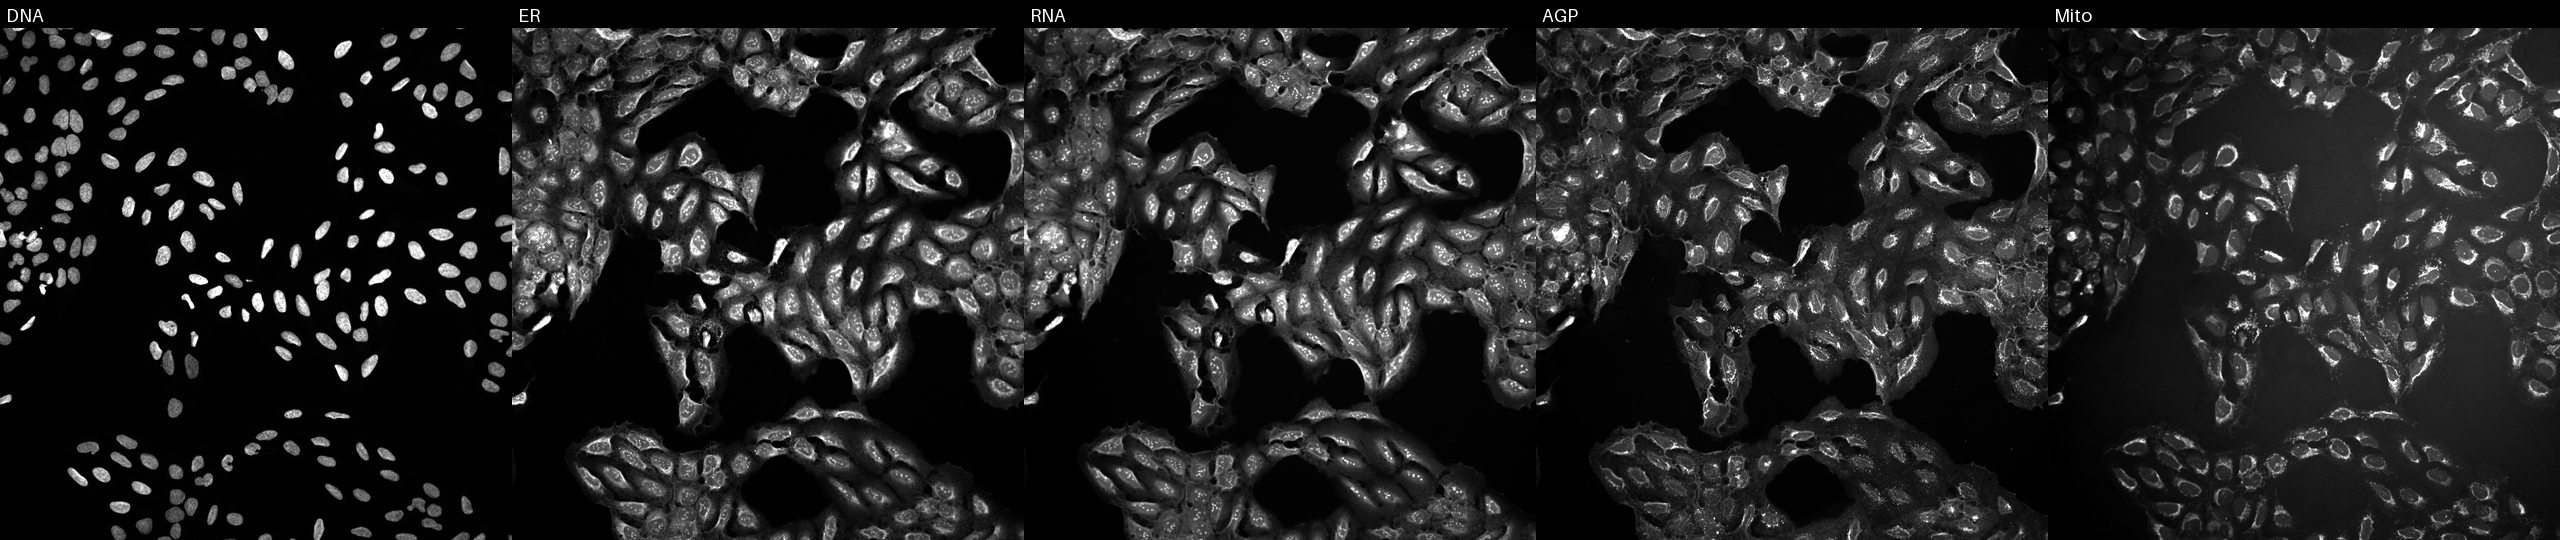
Panels show, left to right, DNA, ER, RNA, AGP, and Mito. U2OS osteosarcoma cells exposed to a small-molecule compound [SMILES: Cc1cc(CN)cc(C)c1NC(=O)c1ccc(-c2cc(Cl)ccc2Cl)o1]. Cell Painting assay, JUMP-CP dataset.